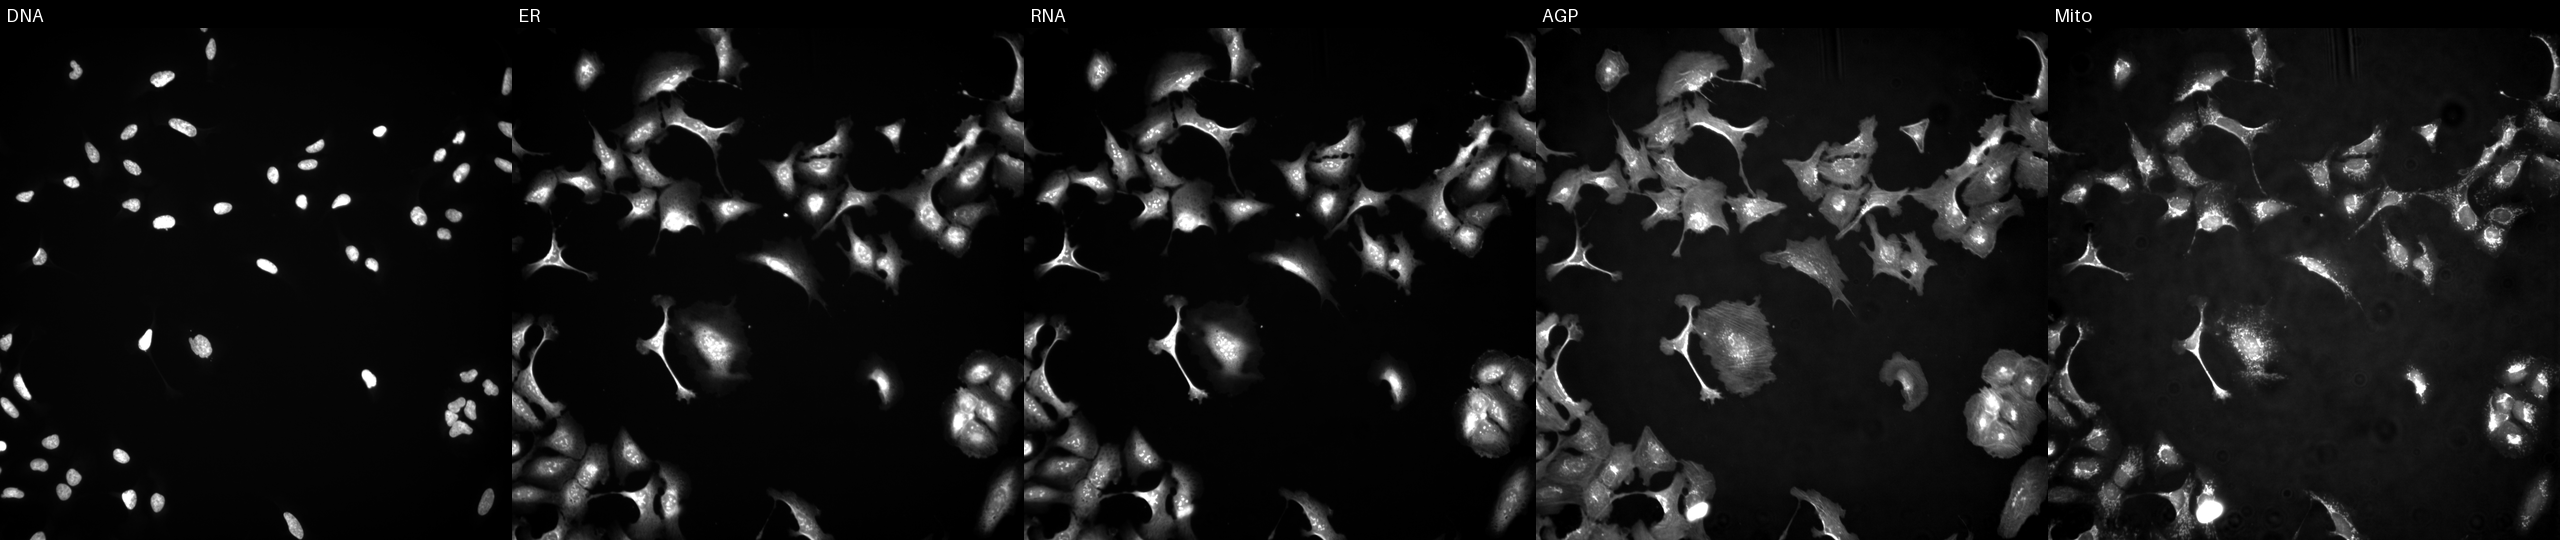
High-content fluorescence microscopy (Cell Painting). Cell line: U2OS. Perturbation: expressing LUCIFERASE (ORF negative control) (JUMP id JCP2022_915130). From left to right: Hoechst 33342, concanavalin A, SYTO 14, phalloidin and WGA, MitoTracker. Source 4, plate BR00123945, well H16.